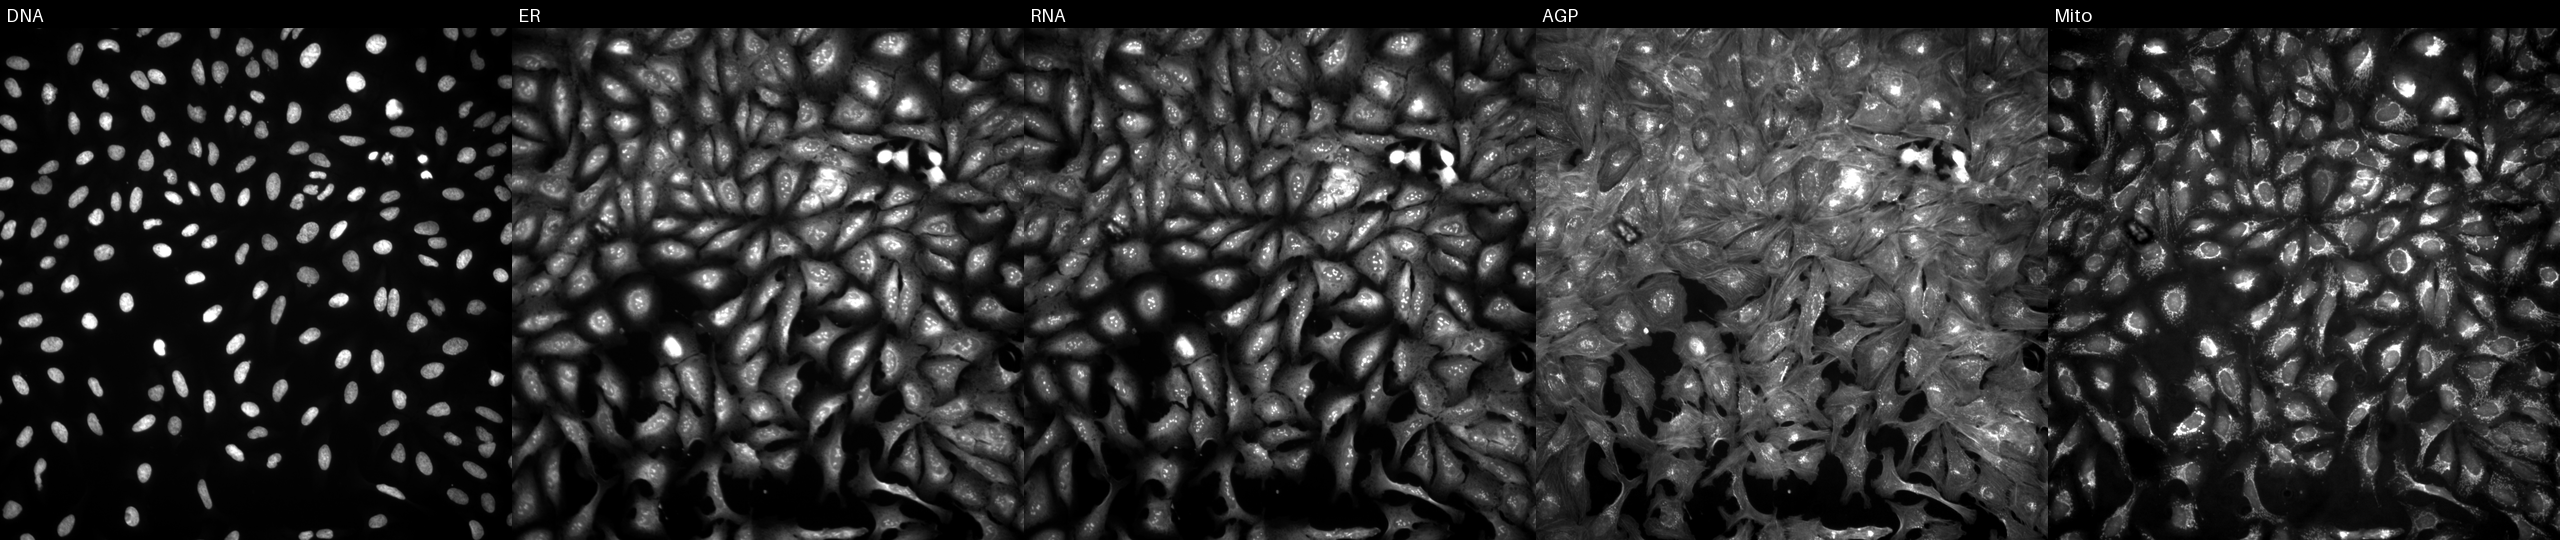
This image strip shows the five Cell Painting channels for a single field of U2OS cells with C1QTNF3 overexpressed (ORF) (JUMP id JCP2022_904371). The five panels, left to right, show DNA (nuclei); ER (endoplasmic reticulum); RNA (nucleoli and cytoplasmic RNA); AGP (actin cytoskeleton, Golgi, and plasma membrane); Mito (mitochondria). Source 4, plate BR00124784, well A06.